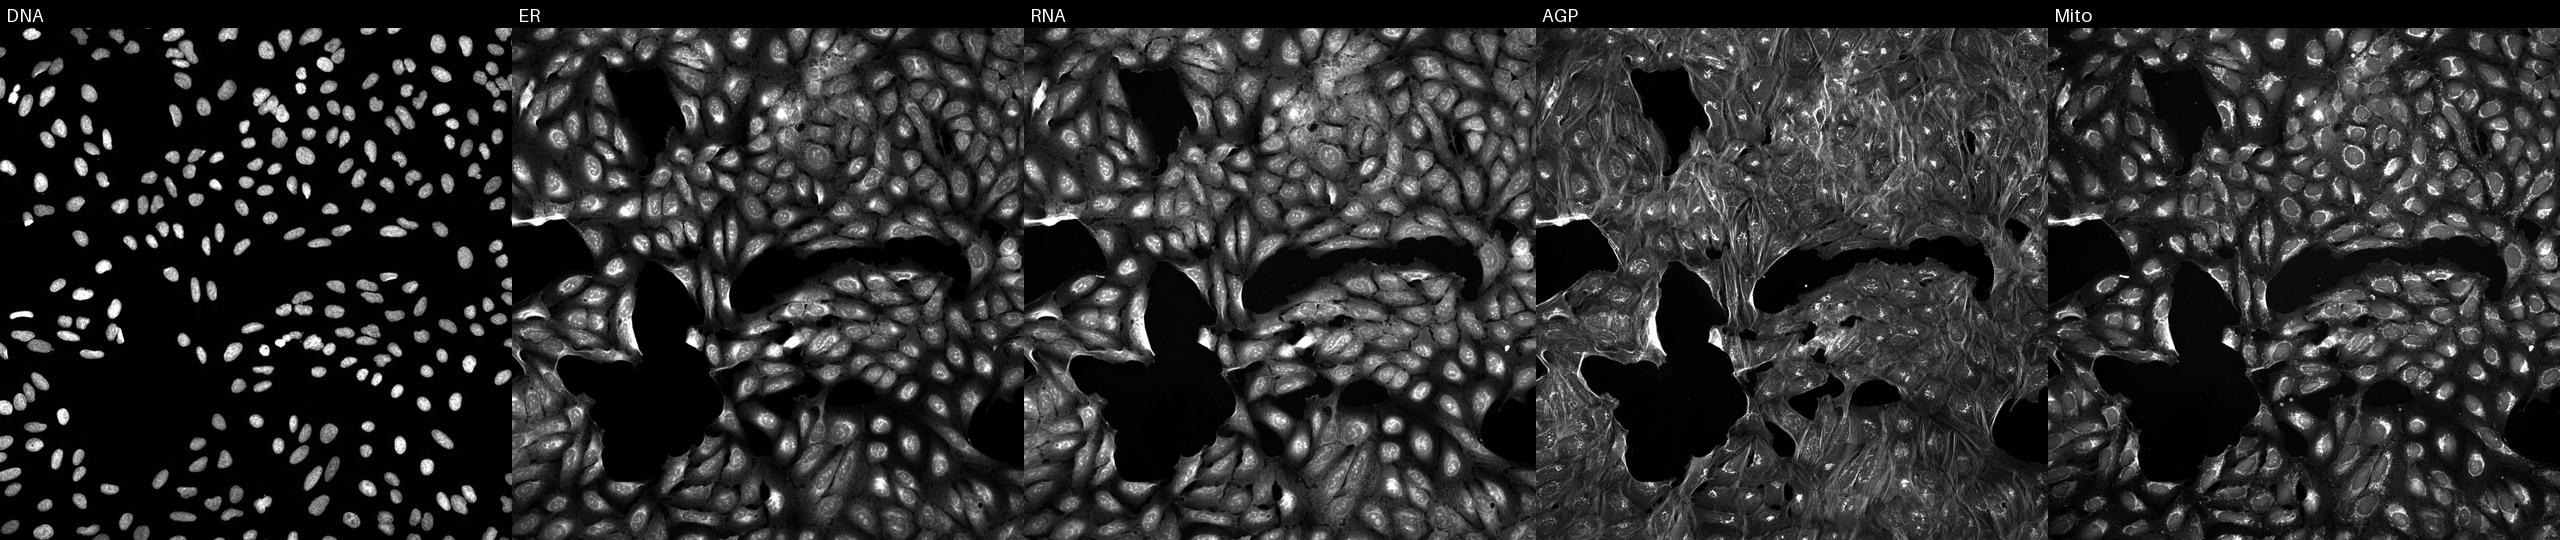
High-content fluorescence microscopy (Cell Painting). Cell line: U2OS. Perturbation: treated with DMSO vehicle only (negative control). Channels (left→right): Hoechst 33342, concanavalin A, SYTO 14, phalloidin and WGA, MitoTracker.